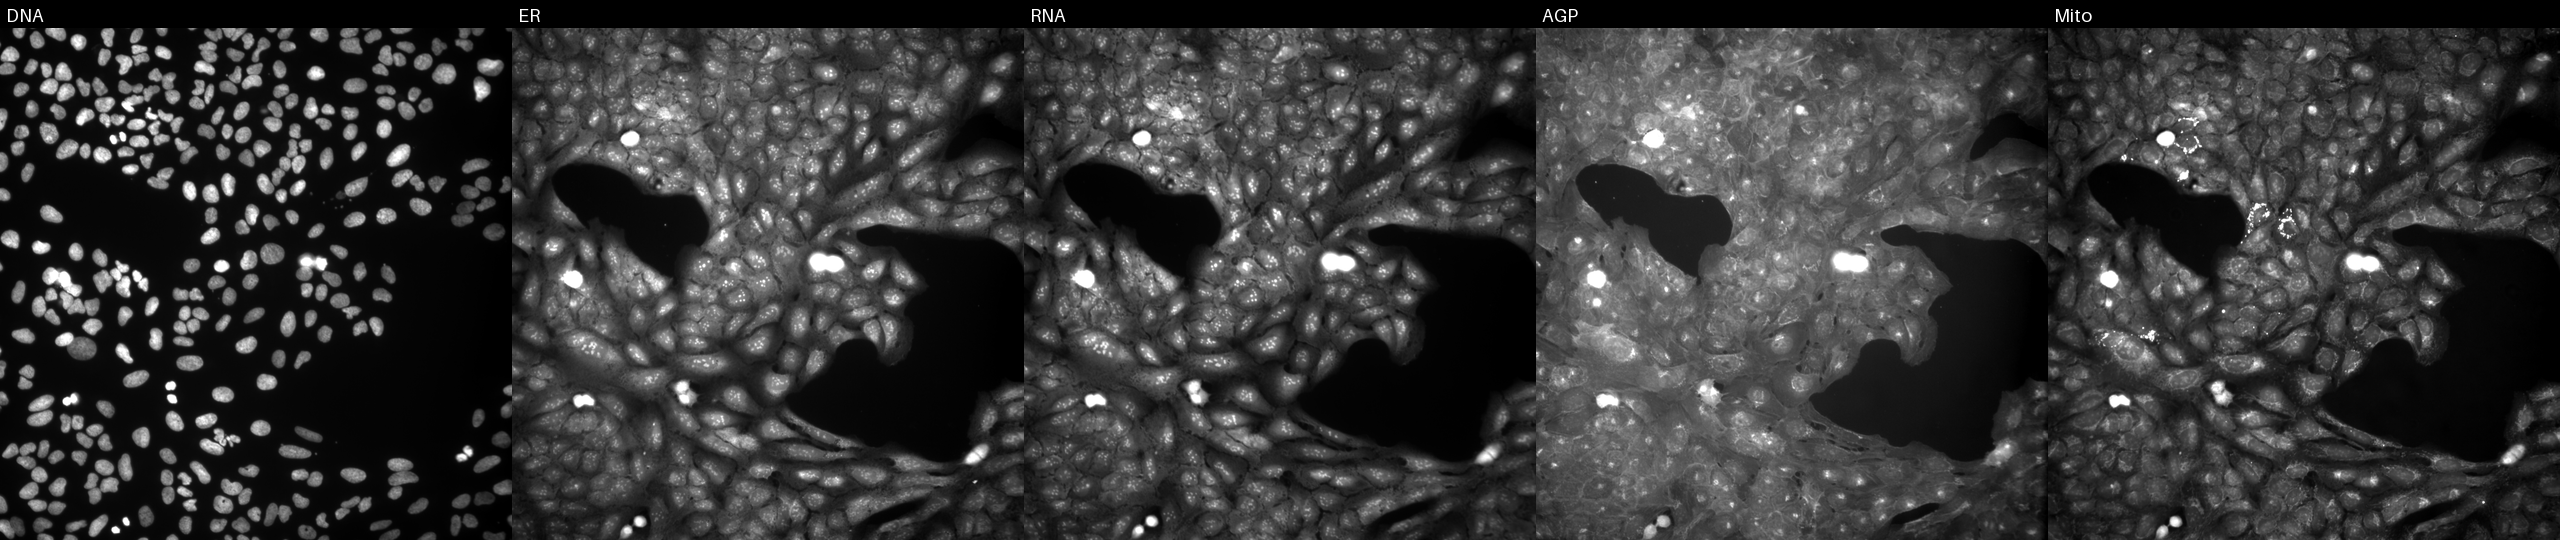
This image strip shows the five Cell Painting channels for a single field of U2OS cells exposed to a small-molecule compound (InChIKey JJVRAGNKHSZMNW-UHFFFAOYSA-N) (JUMP id JCP2022_040270). Channels (left→right): DNA, ER, RNA, AGP, and Mito.